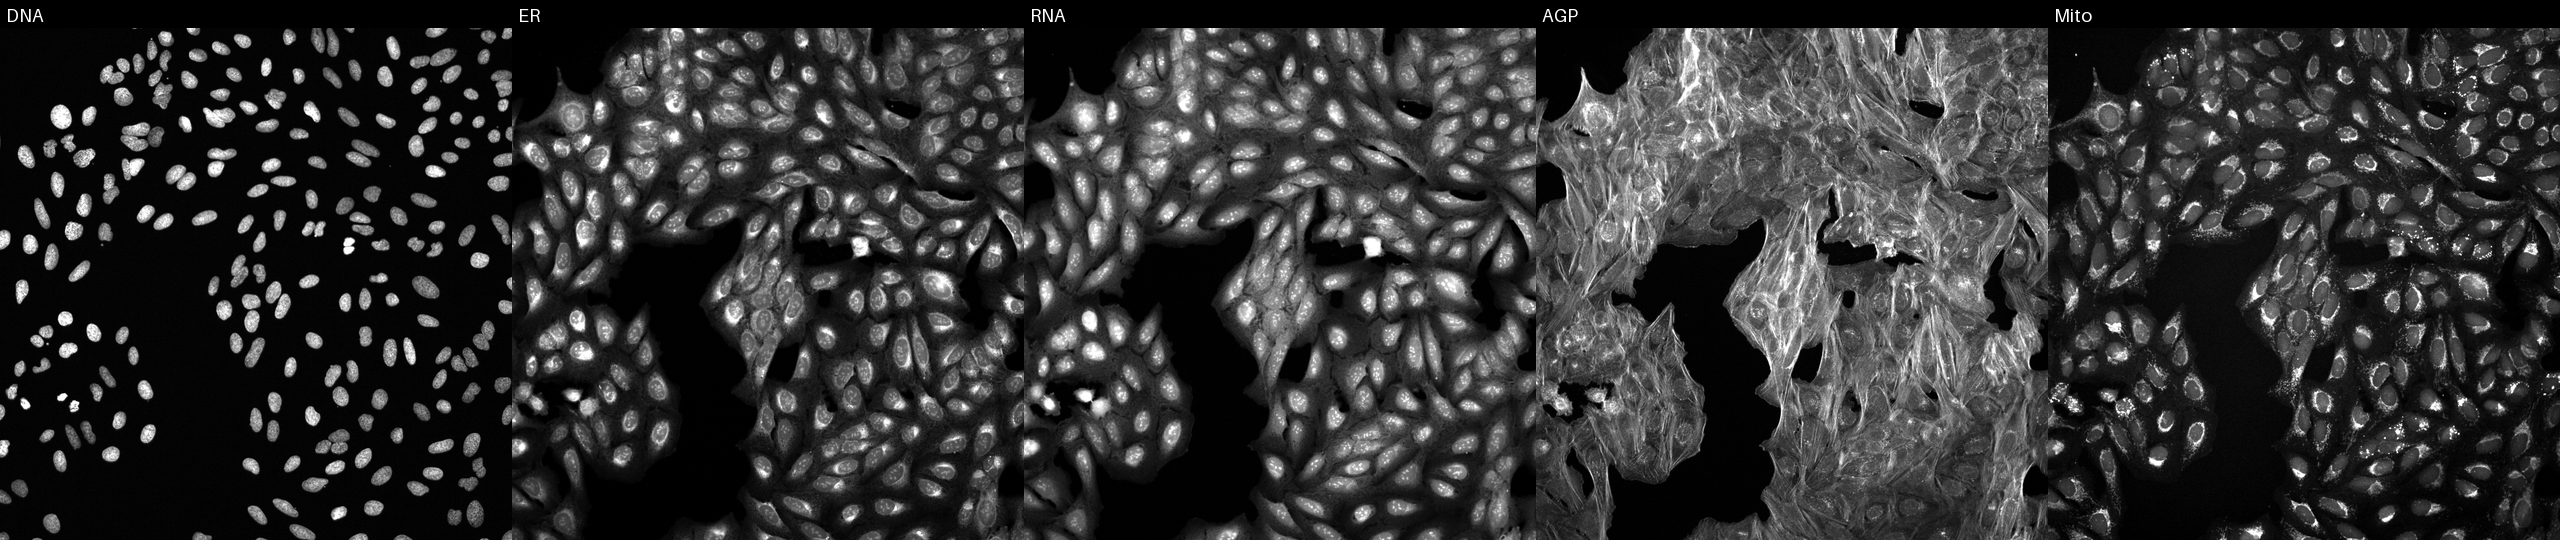
U2OS cells, Cell Painting assay, treated with a small-molecule compound (InChIKey IQZIGSCNNAZJBV-UHFFFAOYSA-N) [SMILES: COc1ccccc1NC(=O)CCc1c(C)nn2cnnc2c1C] (JUMP id JCP2022_036855). Channels (left→right): DNA, ER, RNA, AGP, and Mito. Each panel is percentile-stretched 16-bit fluorescence.